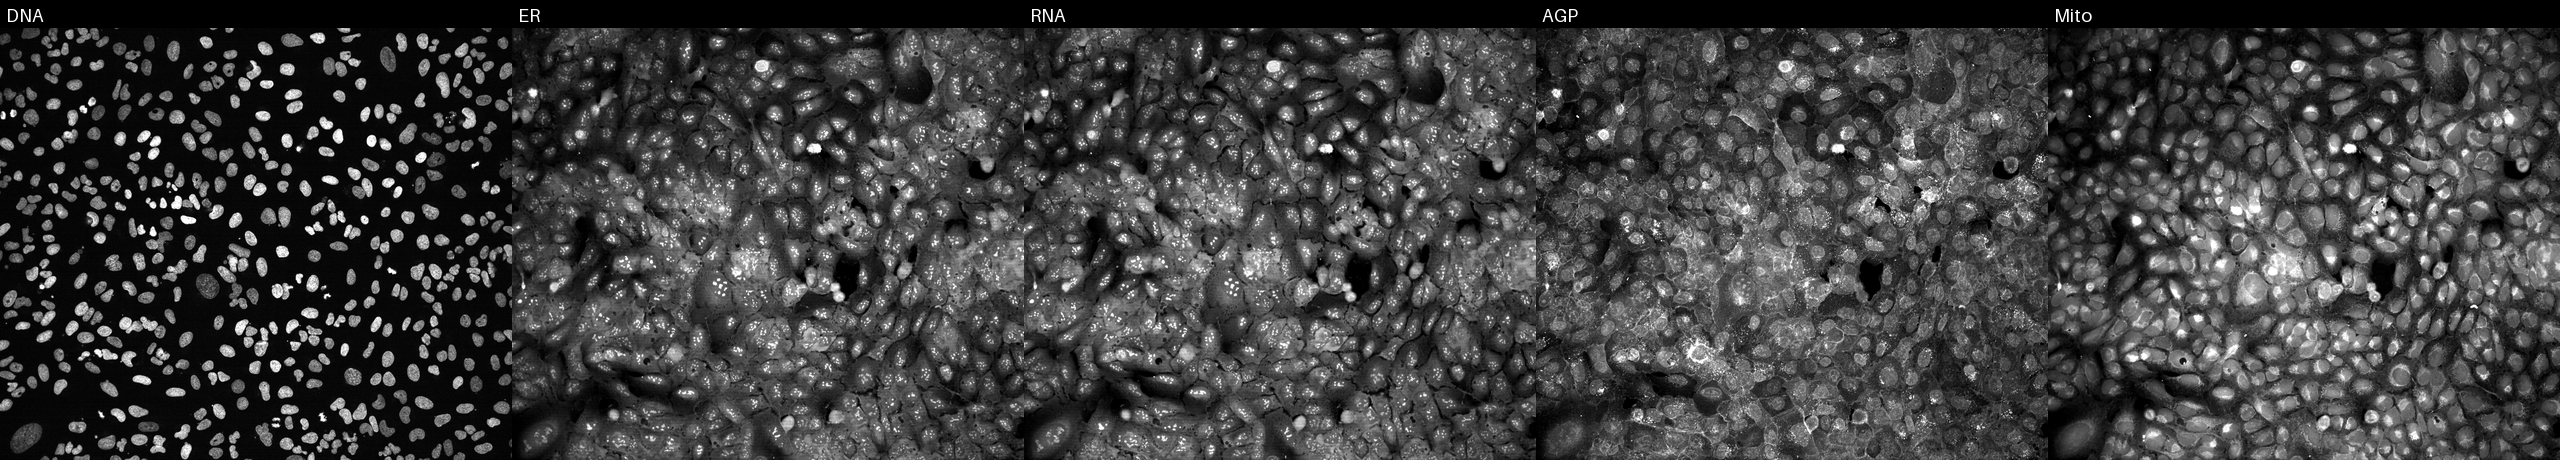
Panels show, left to right, DNA (nuclei); ER (endoplasmic reticulum); RNA (nucleoli and cytoplasmic RNA); AGP (actin cytoskeleton, Golgi, and plasma membrane); Mito (mitochondria). U2OS osteosarcoma cells with JRKL knocked out by CRISPR. Cell Painting assay, JUMP-CP dataset. Source 13, plate CP-CC9-R1-02, well B17.